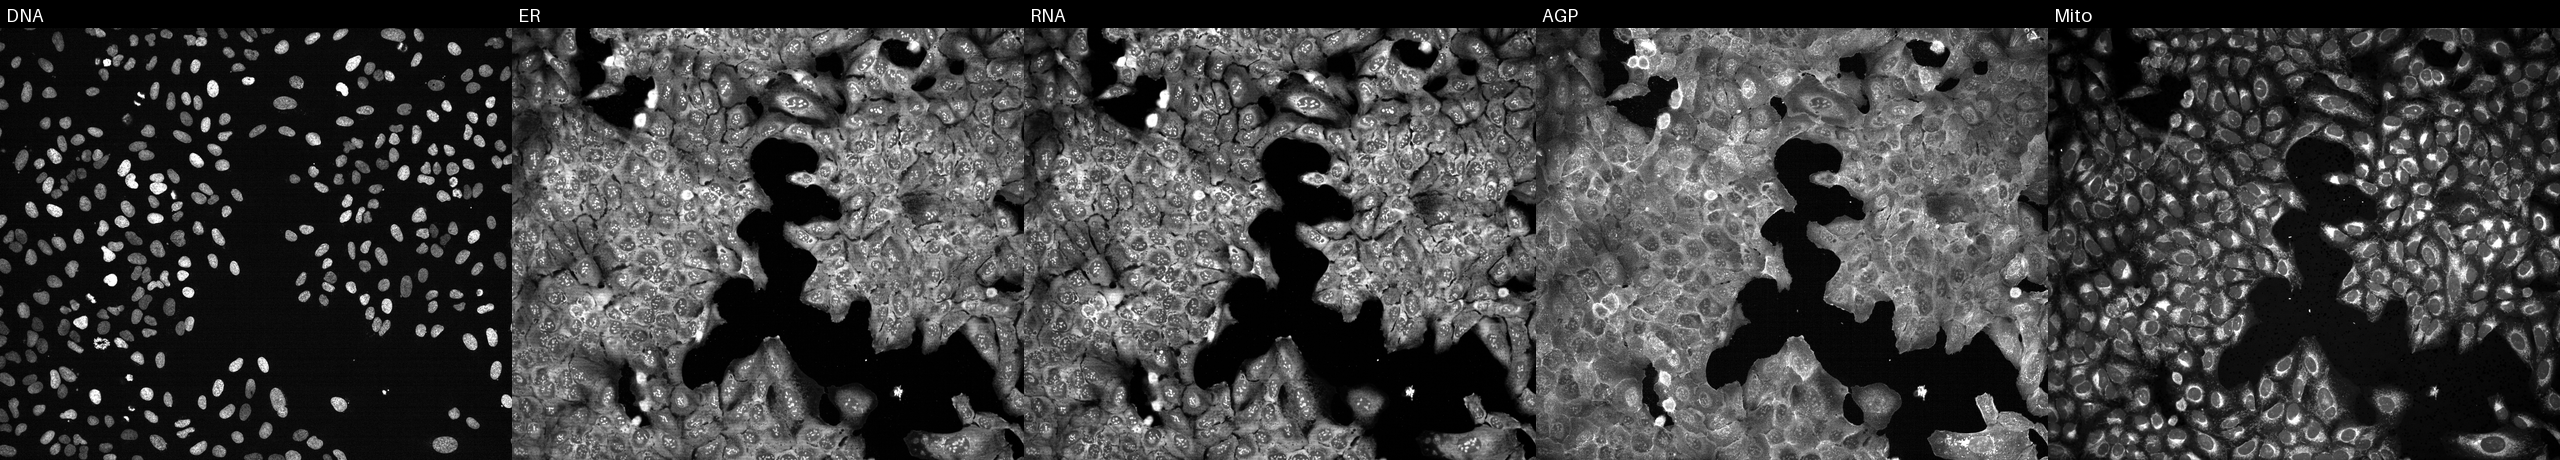
This image strip shows the five Cell Painting channels for a single field of U2OS cells with UGT2B15 knocked out by CRISPR. Panels show, left to right, Hoechst 33342, concanavalin A, SYTO 14, phalloidin and WGA, MitoTracker.